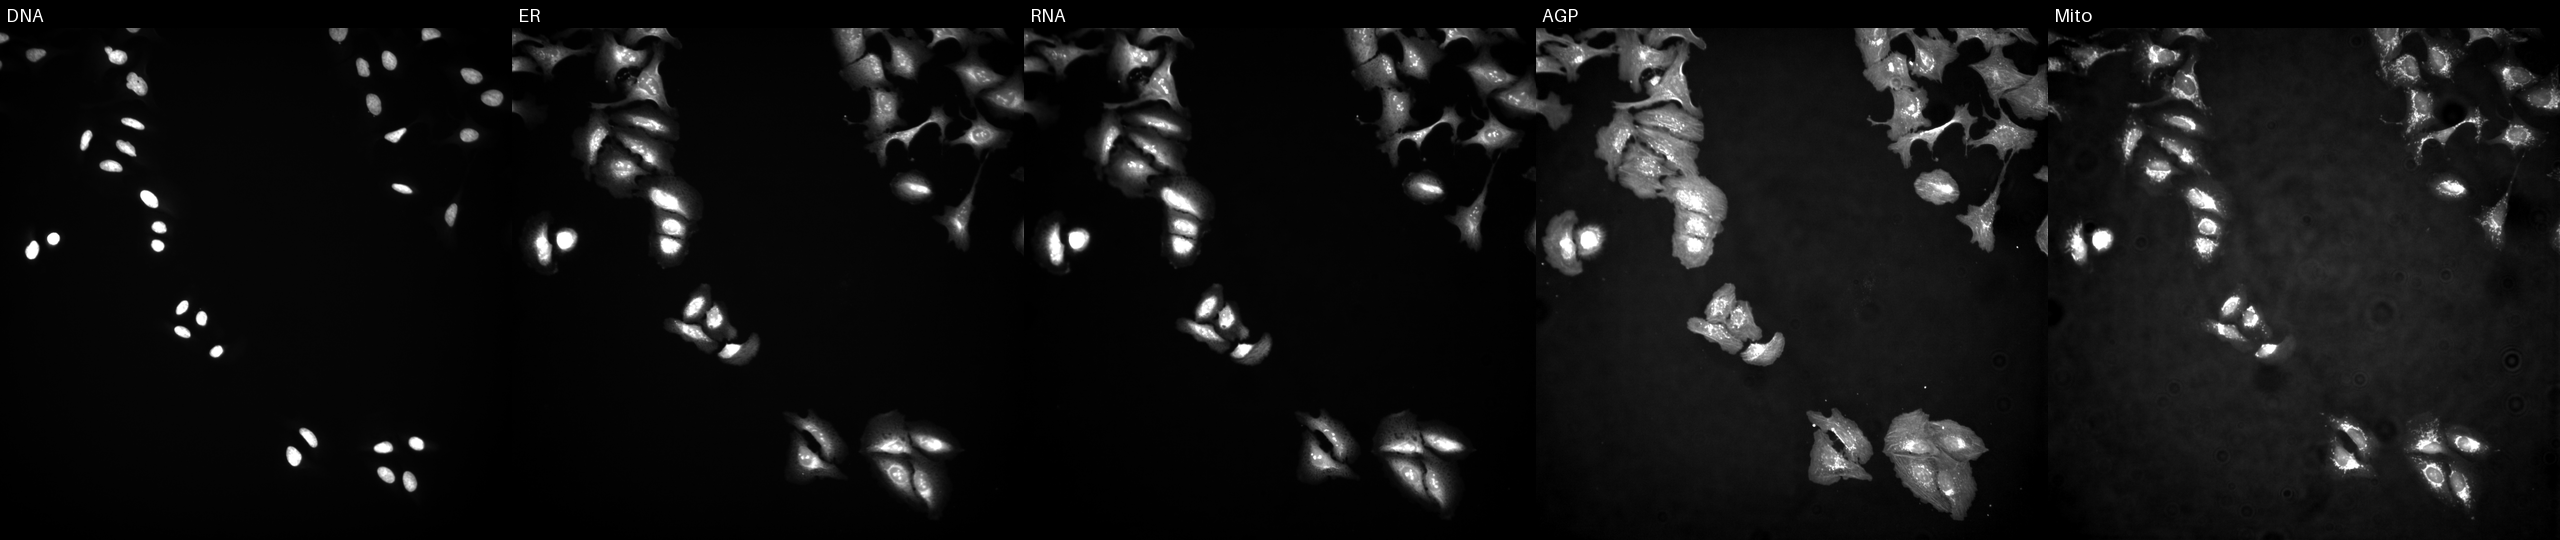
JUMP Cell Painting — ORF plate. U2OS cells expressing BFP (ORF negative control) (JUMP id JCP2022_915128). The five panels, left to right, show Hoechst 33342, concanavalin A, SYTO 14, phalloidin and WGA, MitoTracker. Source 4, plate BR00123945, well K19.